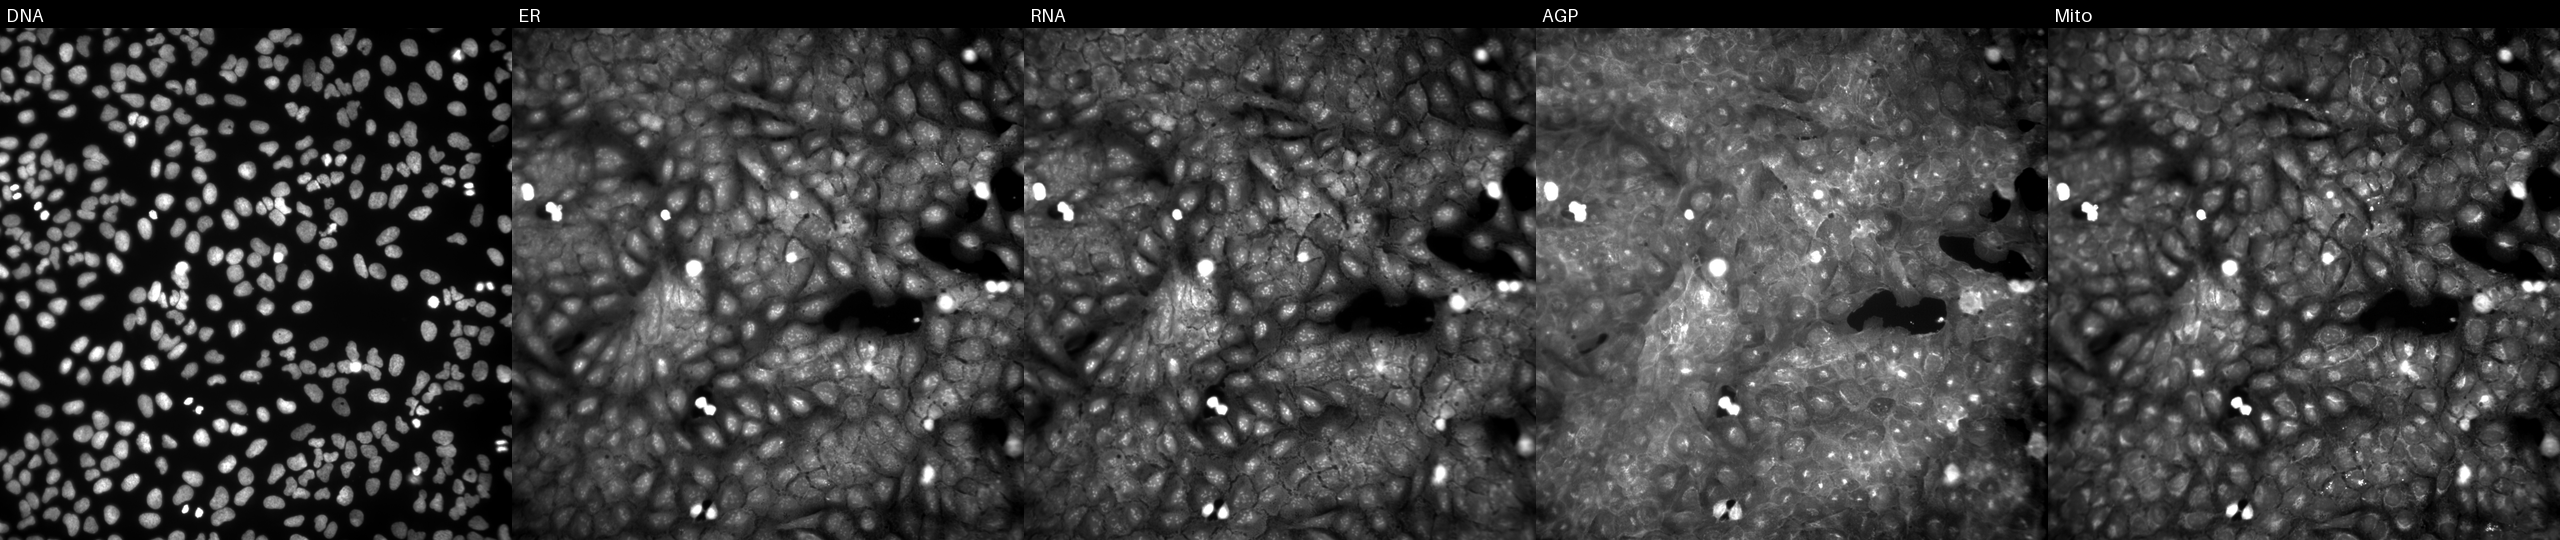
Five-channel Cell Painting image of U2OS cells treated with DMSO vehicle only (negative control). Channels (left→right): DNA (nuclei); ER (endoplasmic reticulum); RNA (nucleoli and cytoplasmic RNA); AGP (actin cytoskeleton, Golgi, and plasma membrane); Mito (mitochondria).